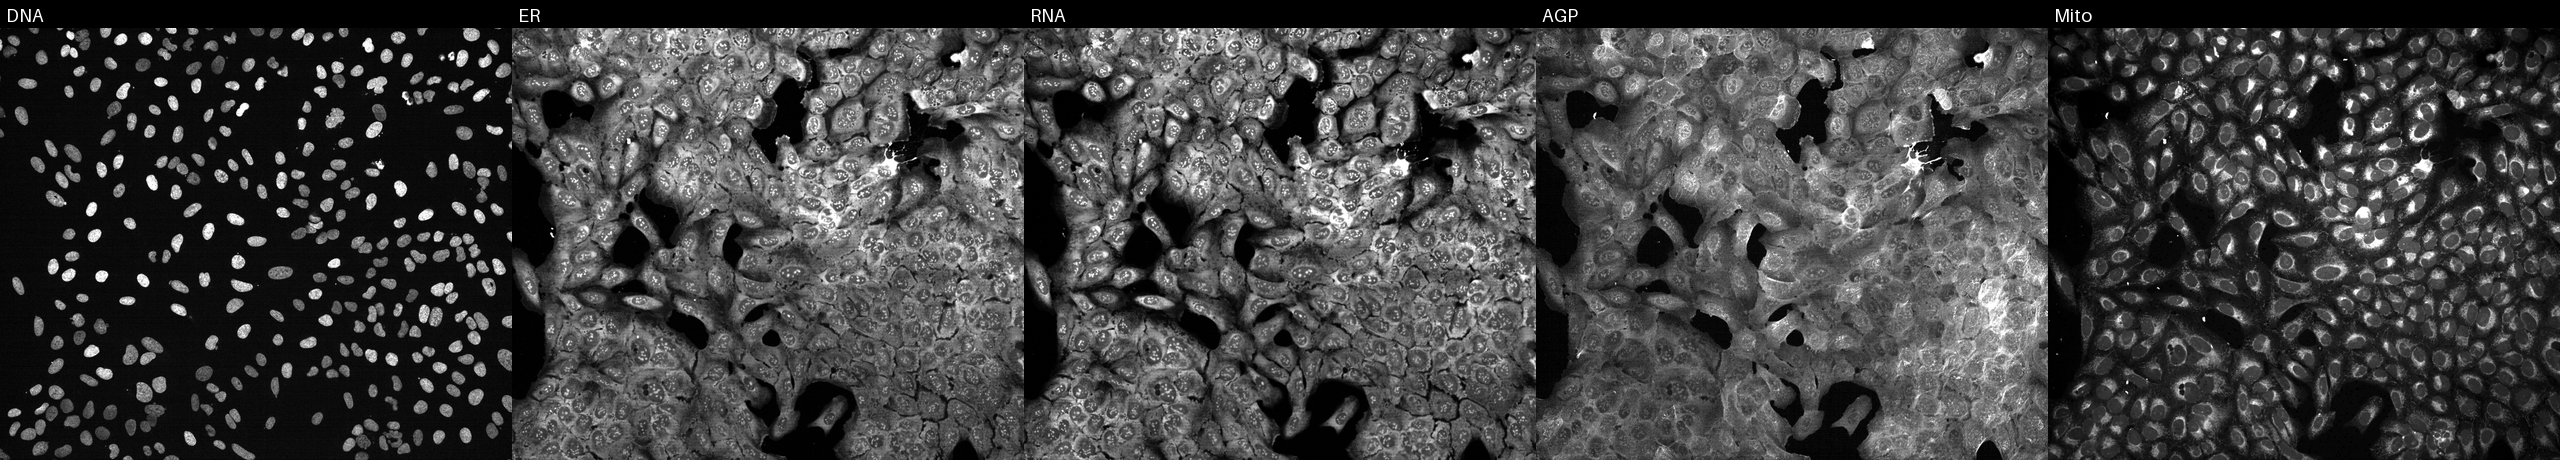
High-content fluorescence microscopy (Cell Painting). Cell line: U2OS. Perturbation: CRISPR-edited to disrupt GCLC (JUMP id JCP2022_802642). From left to right: DNA (nuclei); ER (endoplasmic reticulum); RNA (nucleoli and cytoplasmic RNA); AGP (actin cytoskeleton, Golgi, and plasma membrane); Mito (mitochondria). Source 13, plate CP-CC9-R2-01, well L11.